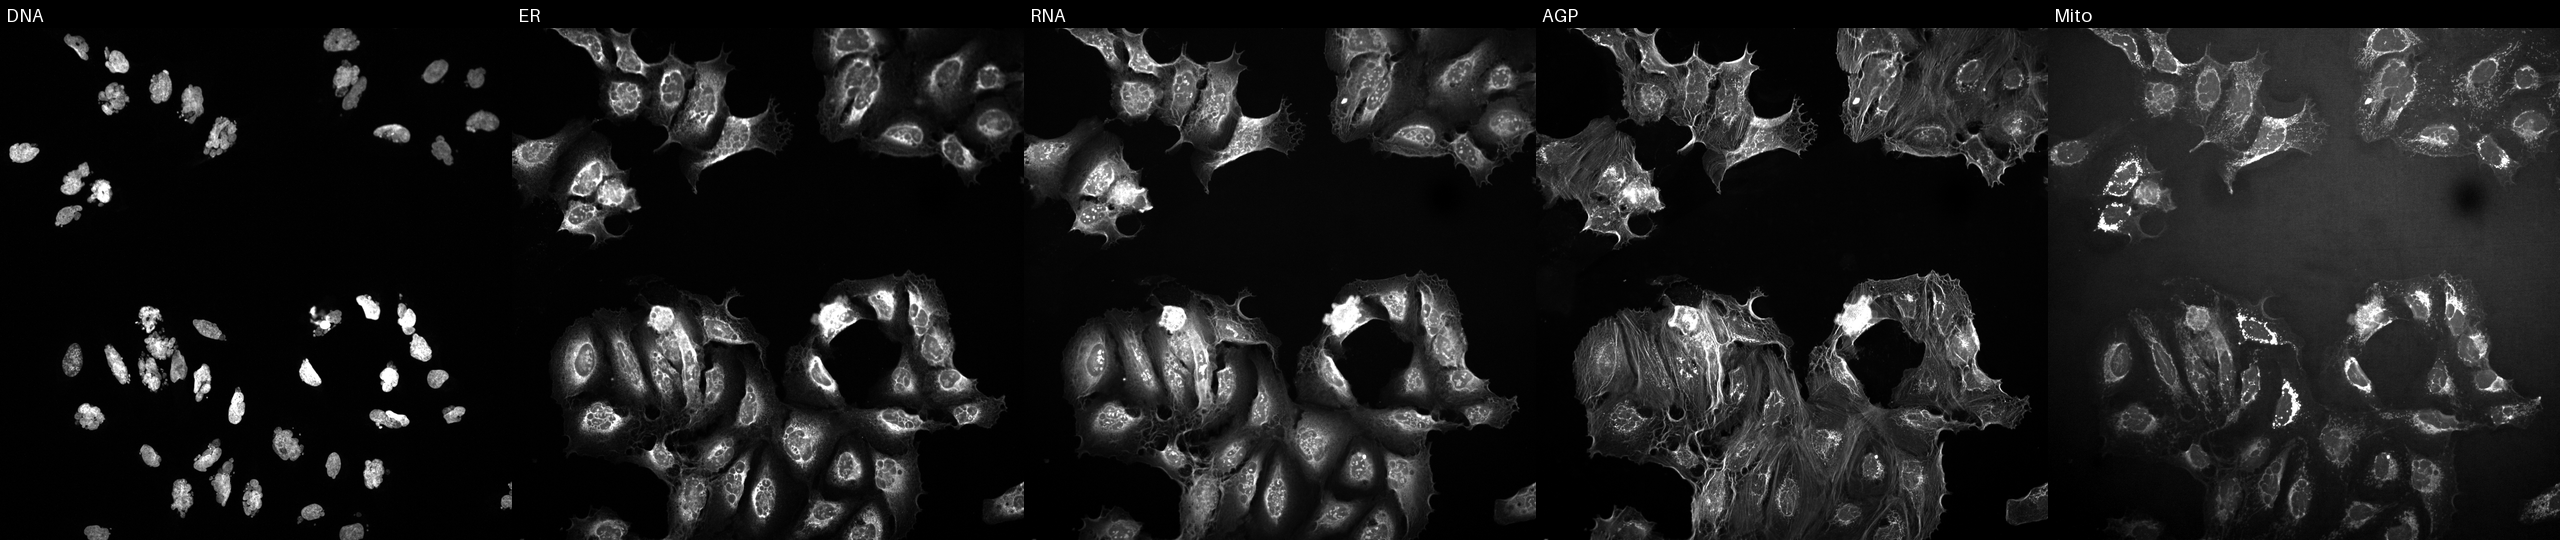
The five panels, left to right, show DNA (nuclei); ER (endoplasmic reticulum); RNA (nucleoli and cytoplasmic RNA); AGP (actin cytoskeleton, Golgi, and plasma membrane); Mito (mitochondria). U2OS osteosarcoma cells exposed to the positive-control compound AMG900. Cell Painting assay, JUMP-CP dataset.